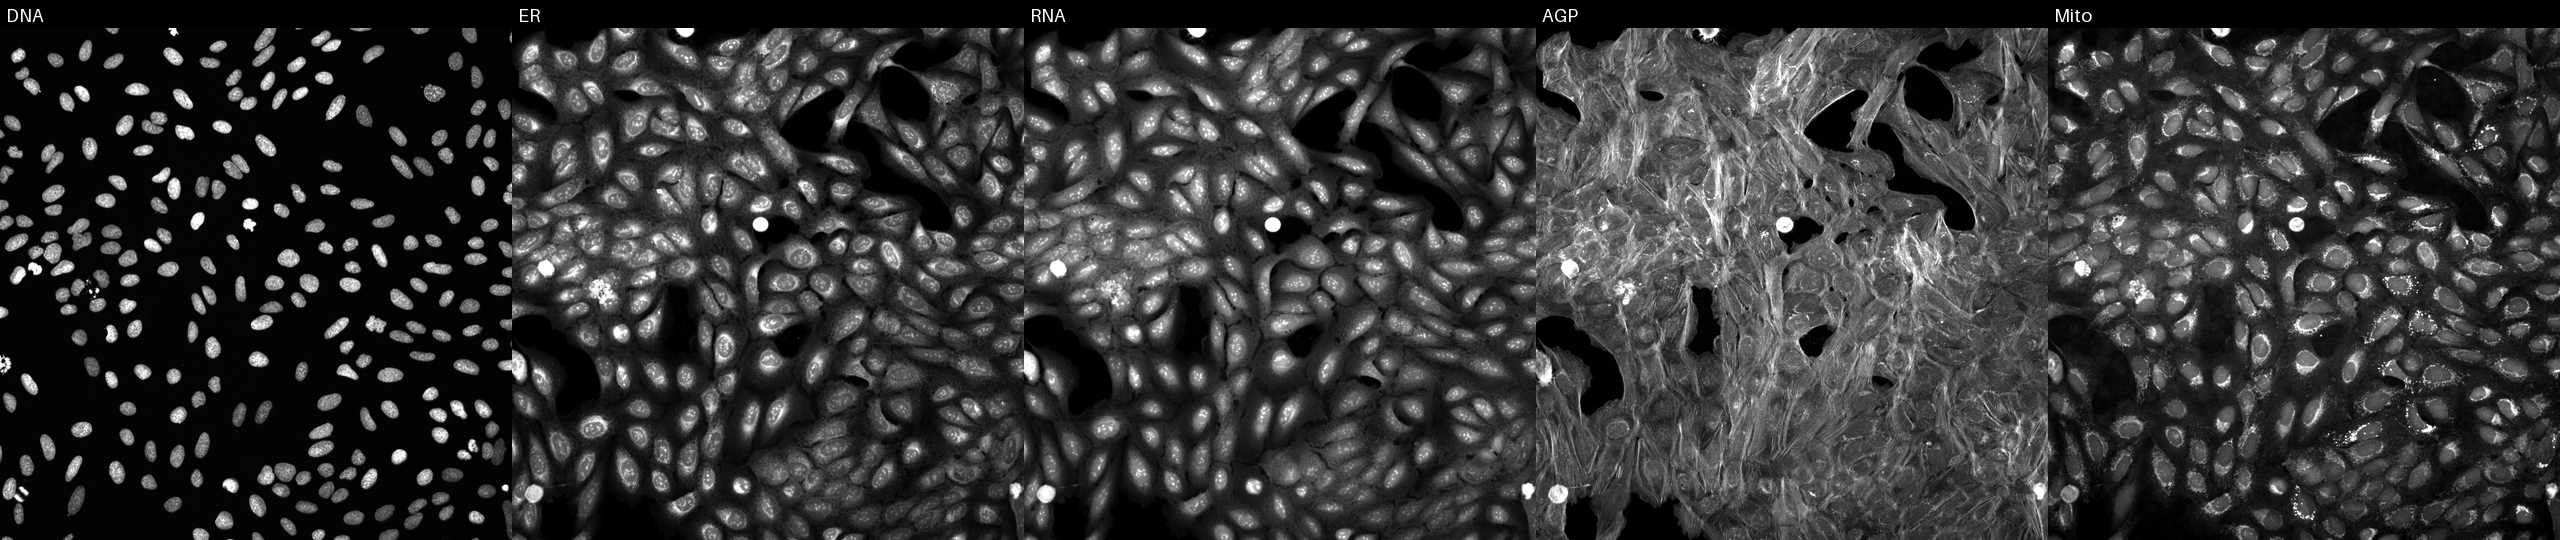
High-content fluorescence microscopy (Cell Painting). Cell line: U2OS. Perturbation: exposed to a small-molecule compound. The five panels, left to right, show Hoechst 33342, concanavalin A, SYTO 14, phalloidin and WGA, MitoTracker. Source 6, plate 110000293093, well N05.